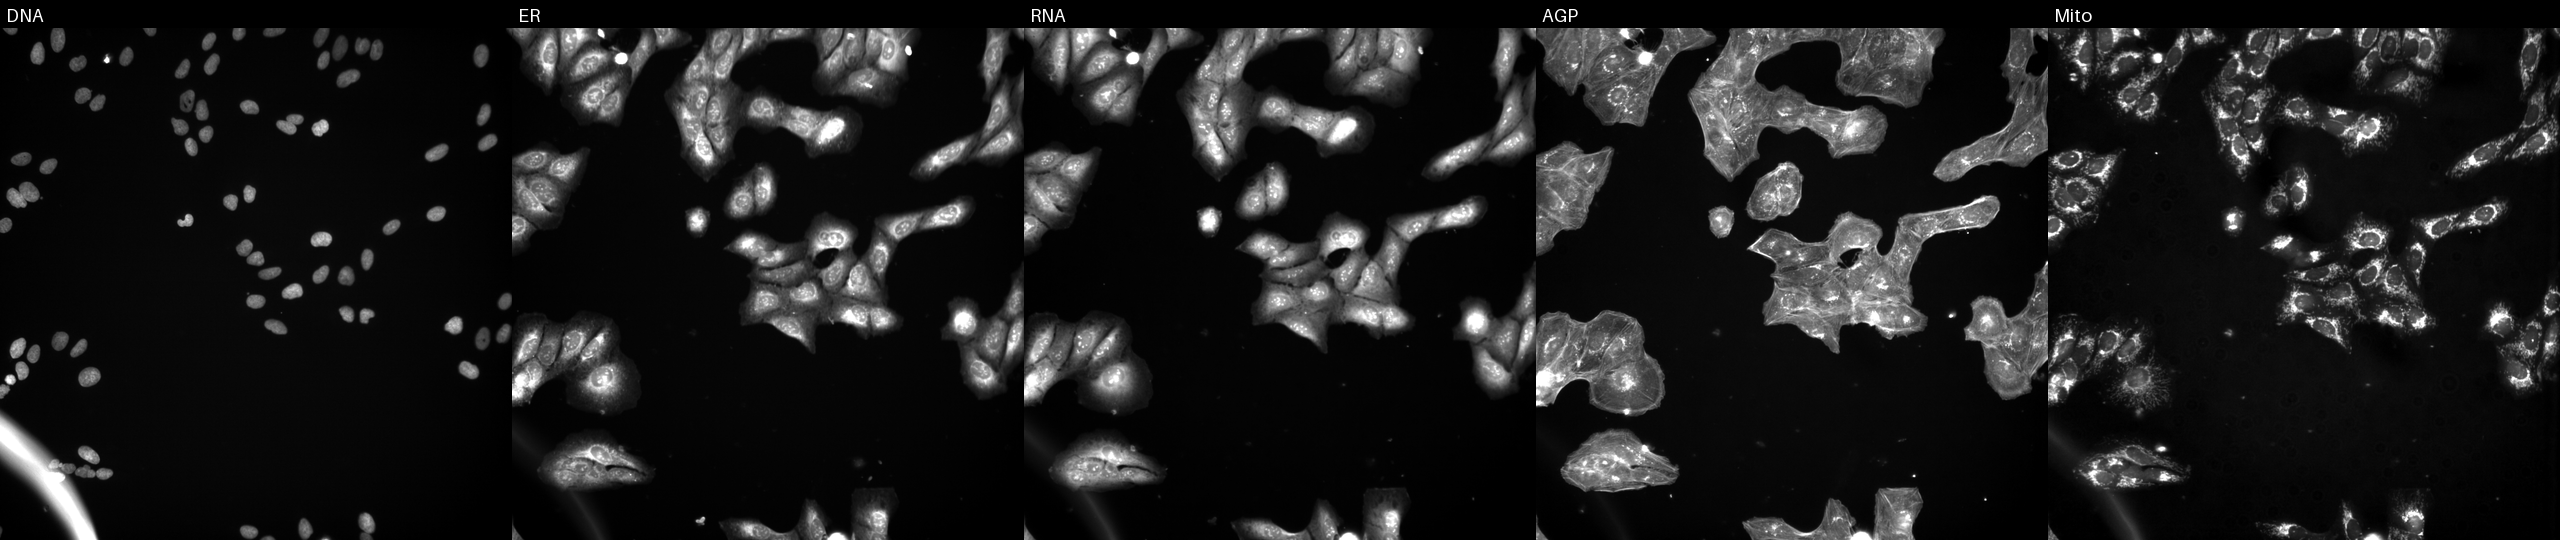
Five-channel Cell Painting image of U2OS cells treated with a small-molecule compound (JUMP id JCP2022_069668). The five panels, left to right, show DNA (nuclei); ER (endoplasmic reticulum); RNA (nucleoli and cytoplasmic RNA); AGP (actin cytoskeleton, Golgi, and plasma membrane); Mito (mitochondria). Source 3, plate JCPQC053, well M04.